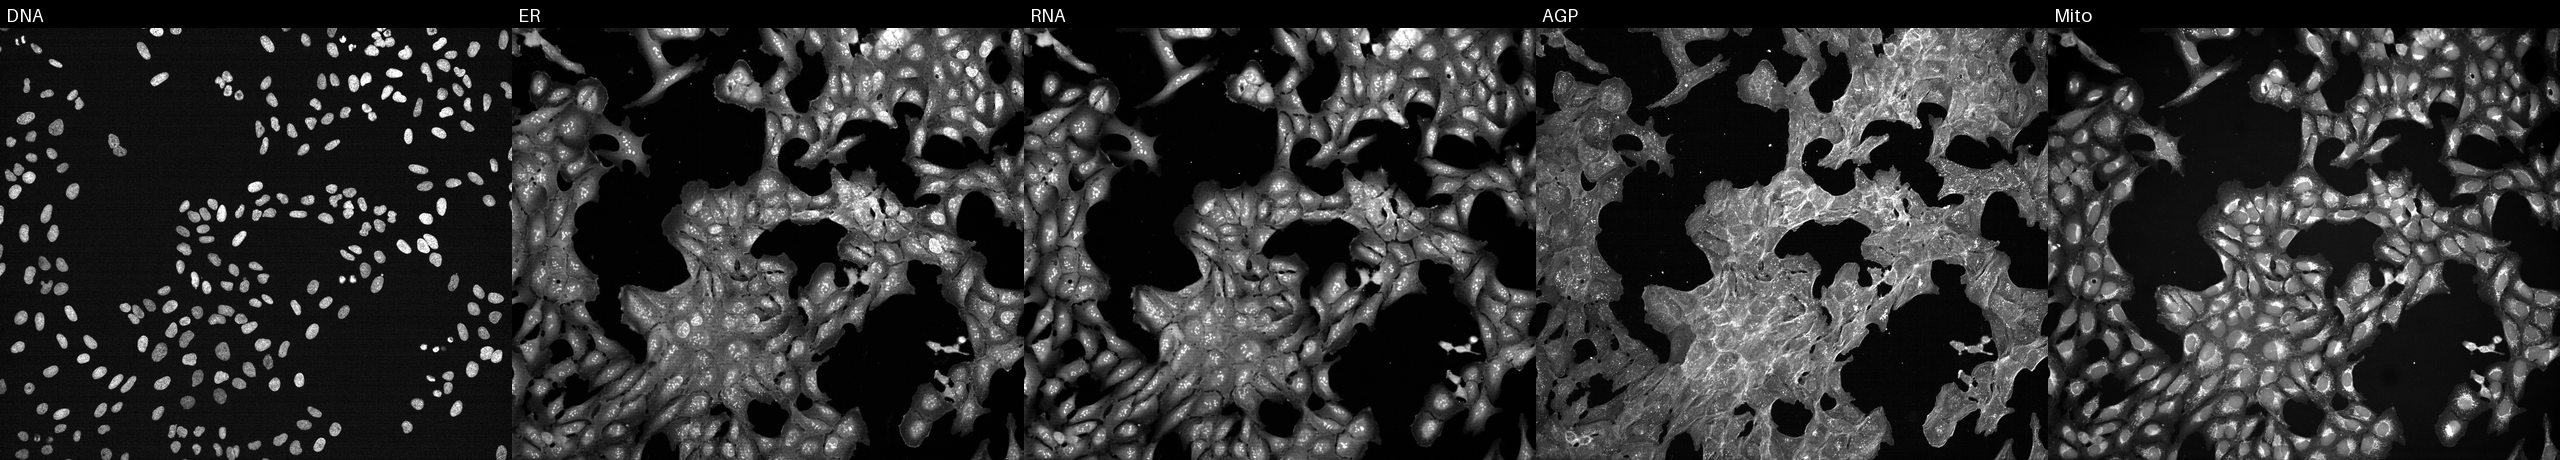
U2OS cells, Cell Painting assay, perturbed with a small-molecule compound (InChIKey KPYSYYIEGFHWSV-UHFFFAOYSA-N). Channels (left→right): DNA, ER, RNA, AGP, and Mito. Each panel is percentile-stretched 16-bit fluorescence. Source 7, plate CP2-SC1-25, well G13.